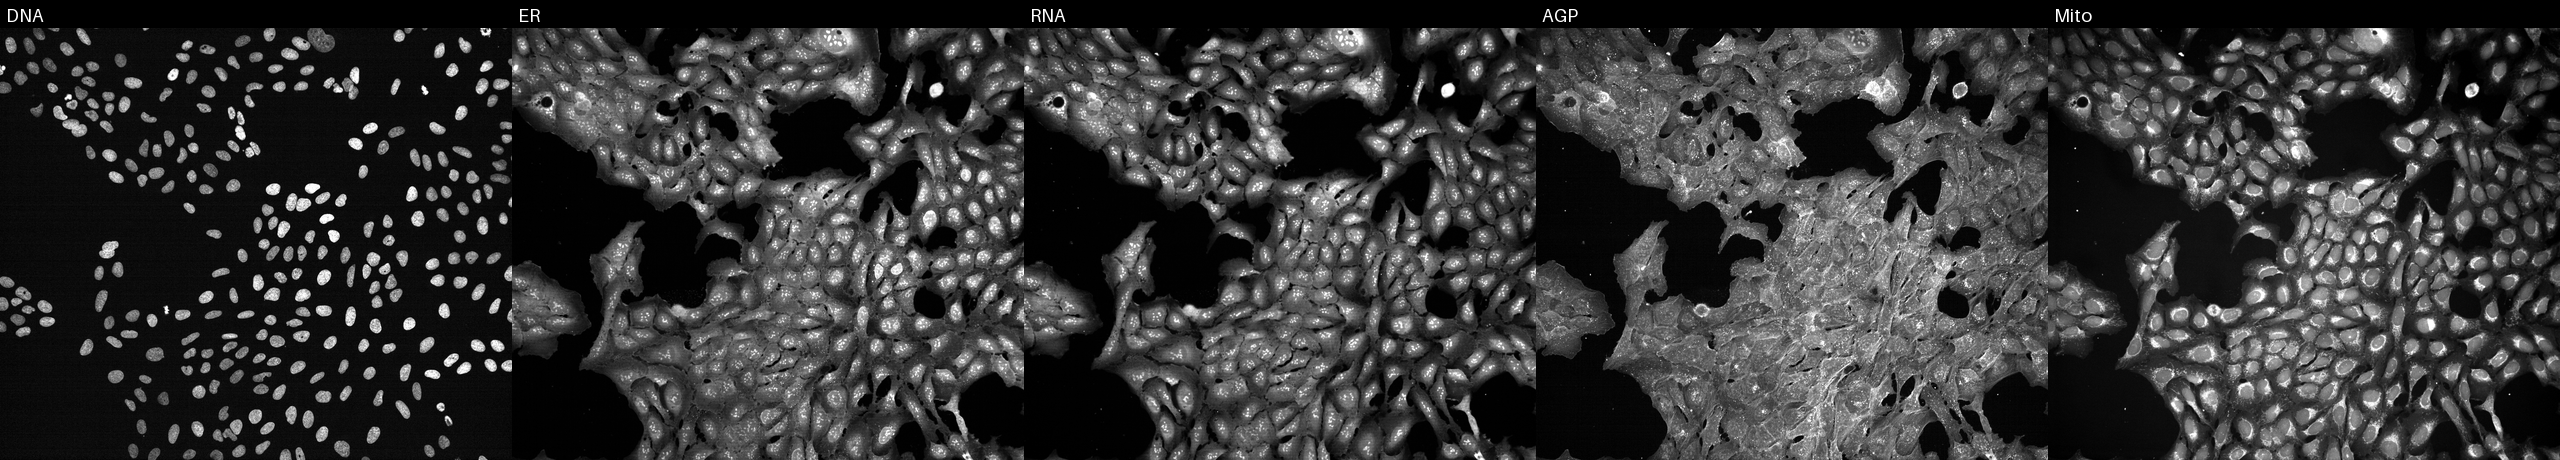
From left to right: Hoechst 33342, concanavalin A, SYTO 14, phalloidin and WGA, MitoTracker. U2OS osteosarcoma cells perturbed with a small-molecule compound. Cell Painting assay, JUMP-CP dataset.